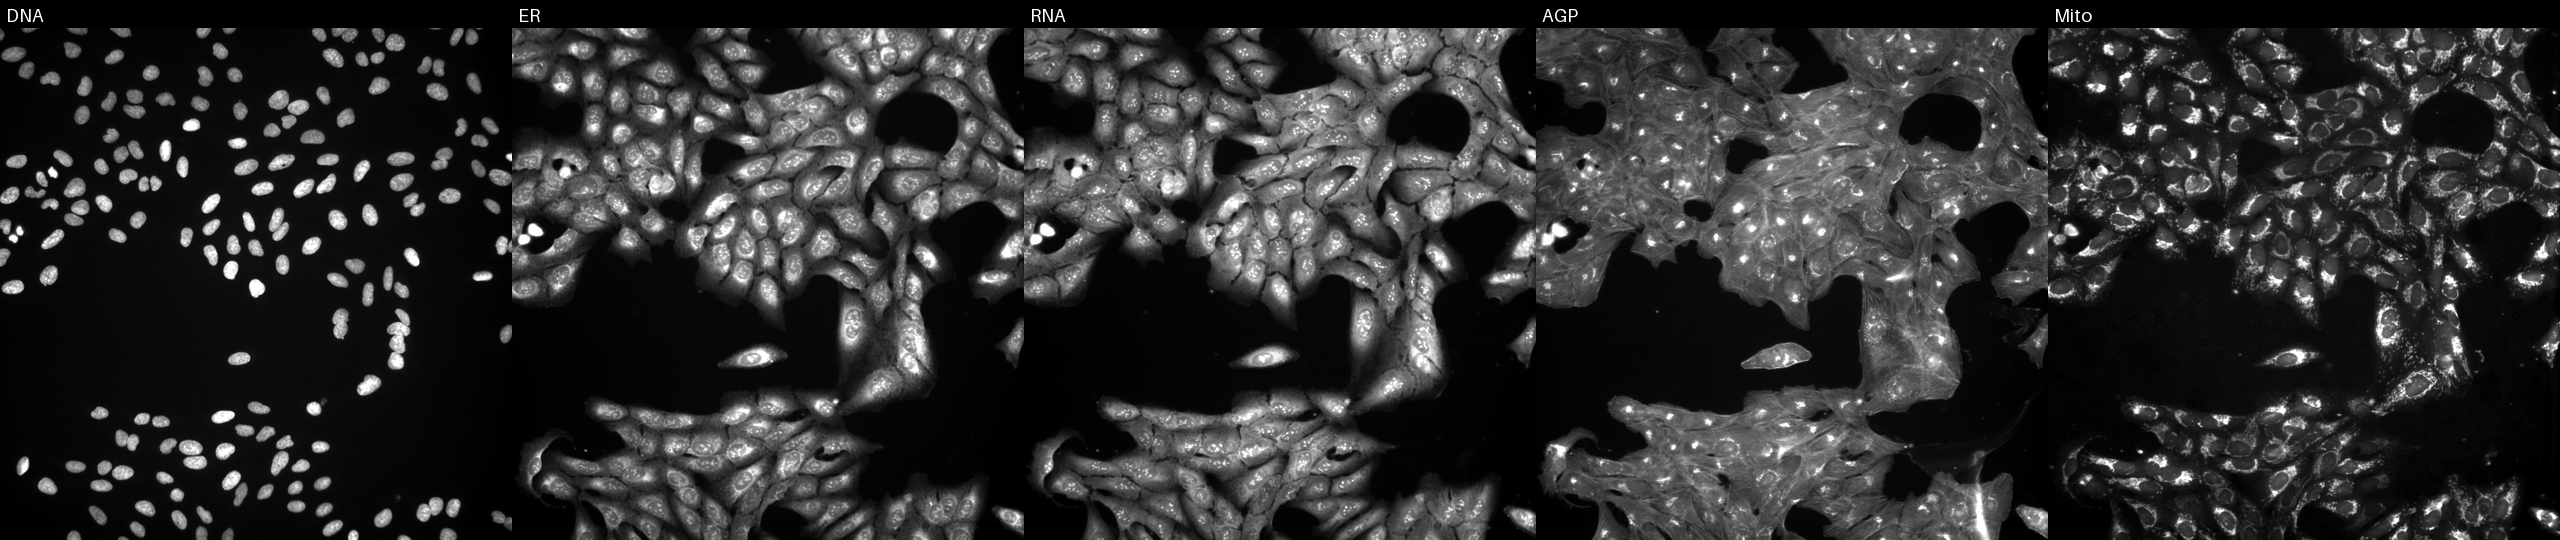
This image strip shows the five Cell Painting channels for a single field of U2OS cells treated with a small-molecule compound (InChIKey AGNWVEJTZJIJIM-UHFFFAOYSA-N) (JUMP id JCP2022_001275). Panels show, left to right, Hoechst 33342, concanavalin A, SYTO 14, phalloidin and WGA, MitoTracker.